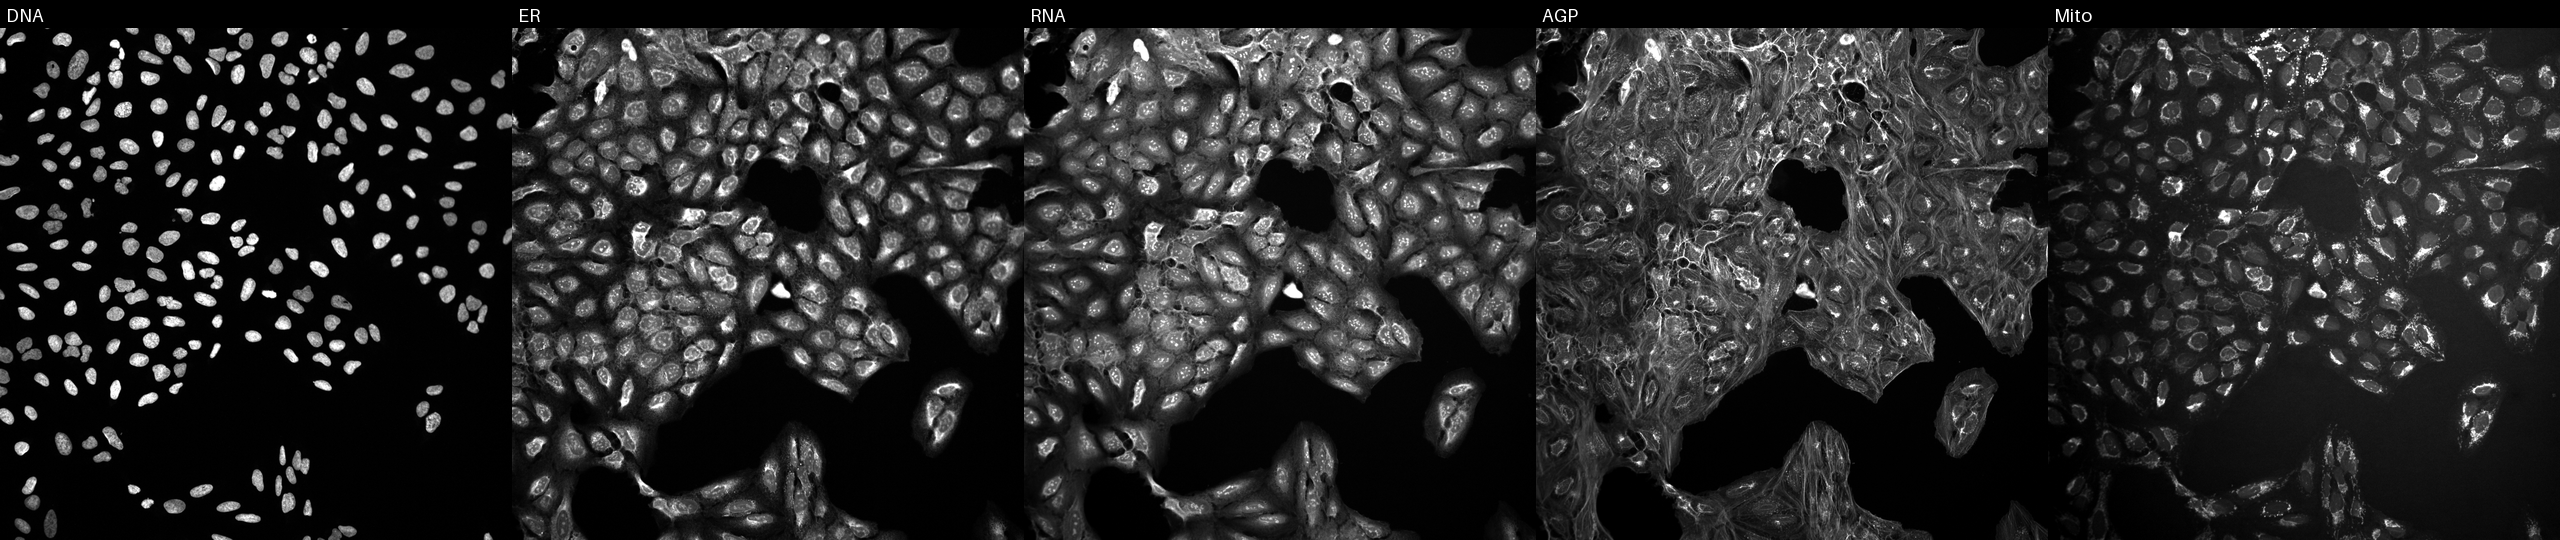
Five-channel Cell Painting image of U2OS cells in an empty control well (no perturbation). The five panels, left to right, show Hoechst 33342, concanavalin A, SYTO 14, phalloidin and WGA, MitoTracker. Source 10, plate Dest210531-152324, well J16.